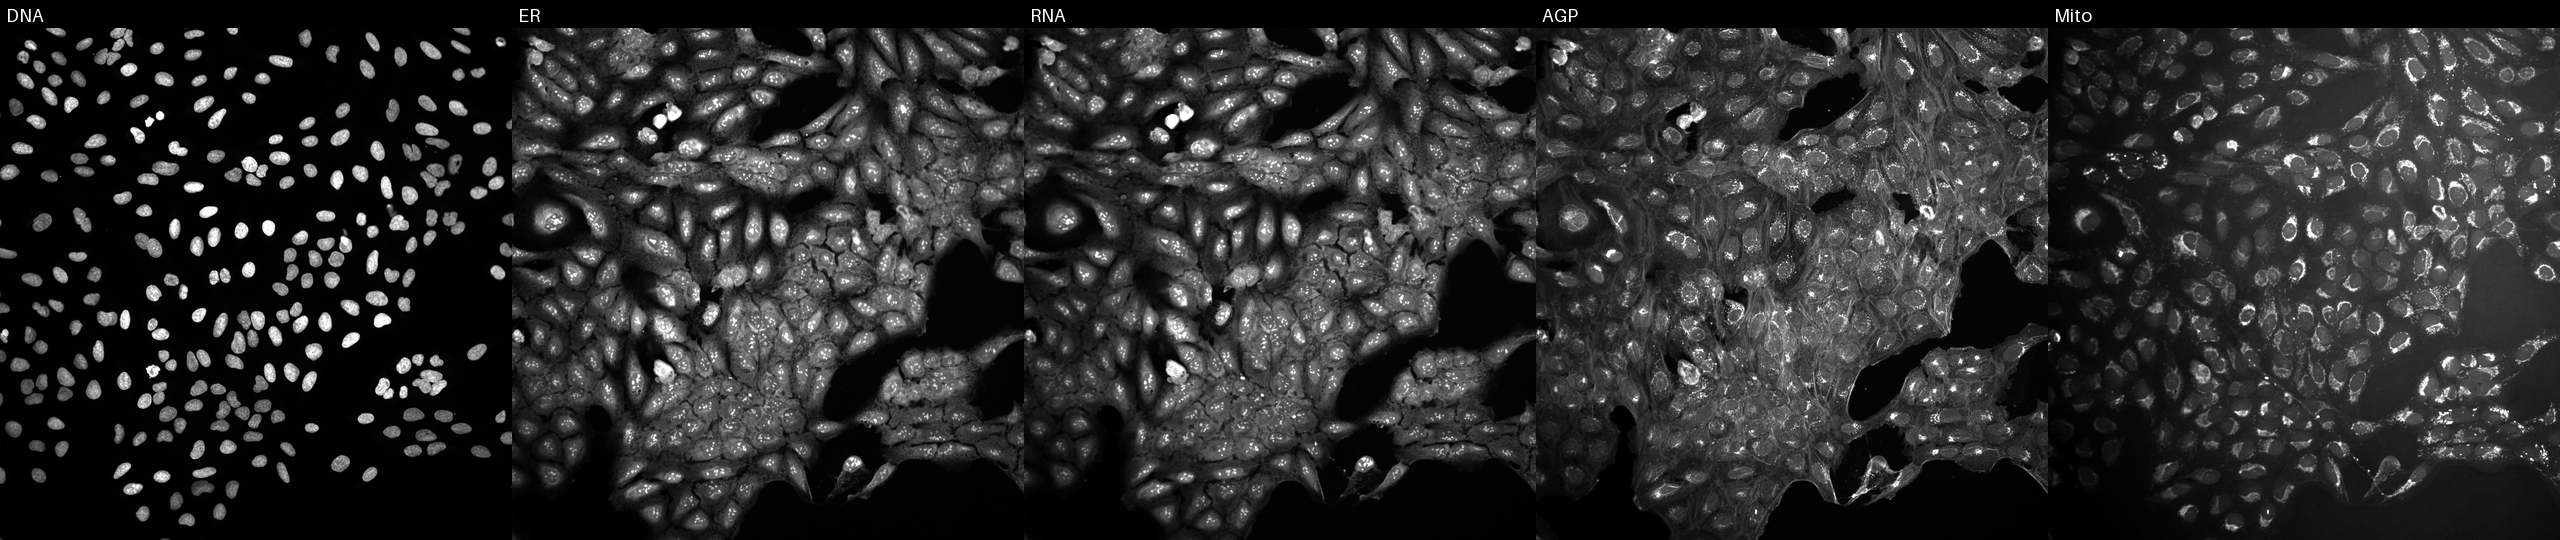
Five-channel Cell Painting image of U2OS cells exposed to a small-molecule compound (InChIKey AXQSXQKKMNWCFM-UHFFFAOYSA-N) [SMILES: Cc1nc(CC(=O)N2CCCC2c2nnc3n2CCN(C(=O)OC(C)(C)C)C3)cs1] (JUMP id JCP2022_004506). From left to right: Hoechst 33342, concanavalin A, SYTO 14, phalloidin and WGA, MitoTracker.